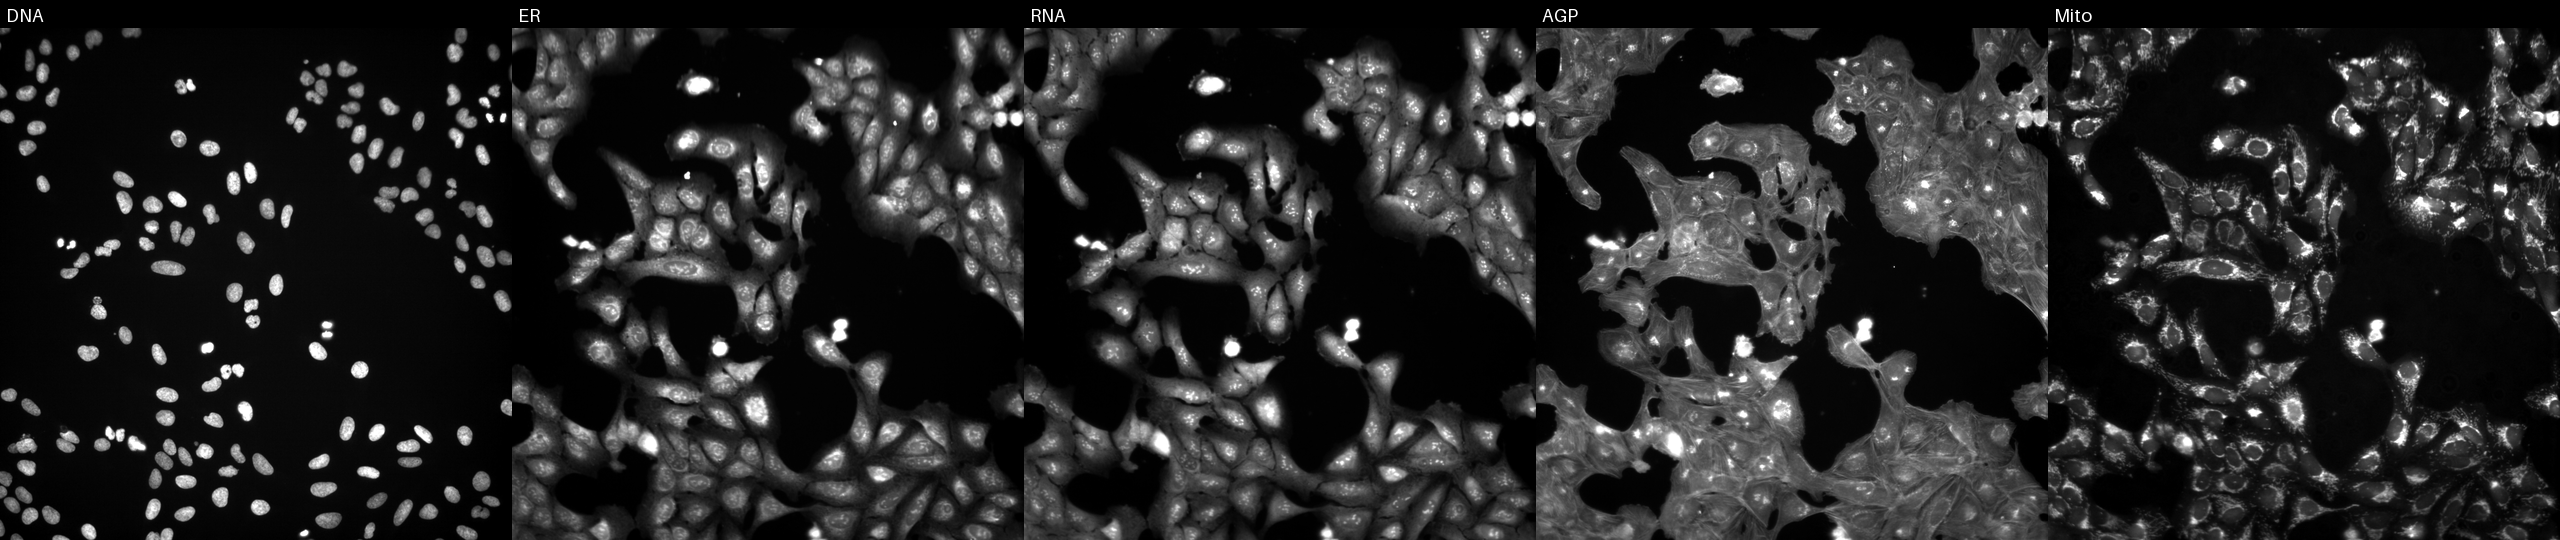
This image strip shows the five Cell Painting channels for a single field of U2OS cells treated with a small-molecule compound (InChIKey LPYXWGMUVRGUOY-UHFFFAOYSA-N) (JUMP id JCP2022_050997). Panels show, left to right, DNA (nuclei); ER (endoplasmic reticulum); RNA (nucleoli and cytoplasmic RNA); AGP (actin cytoskeleton, Golgi, and plasma membrane); Mito (mitochondria).